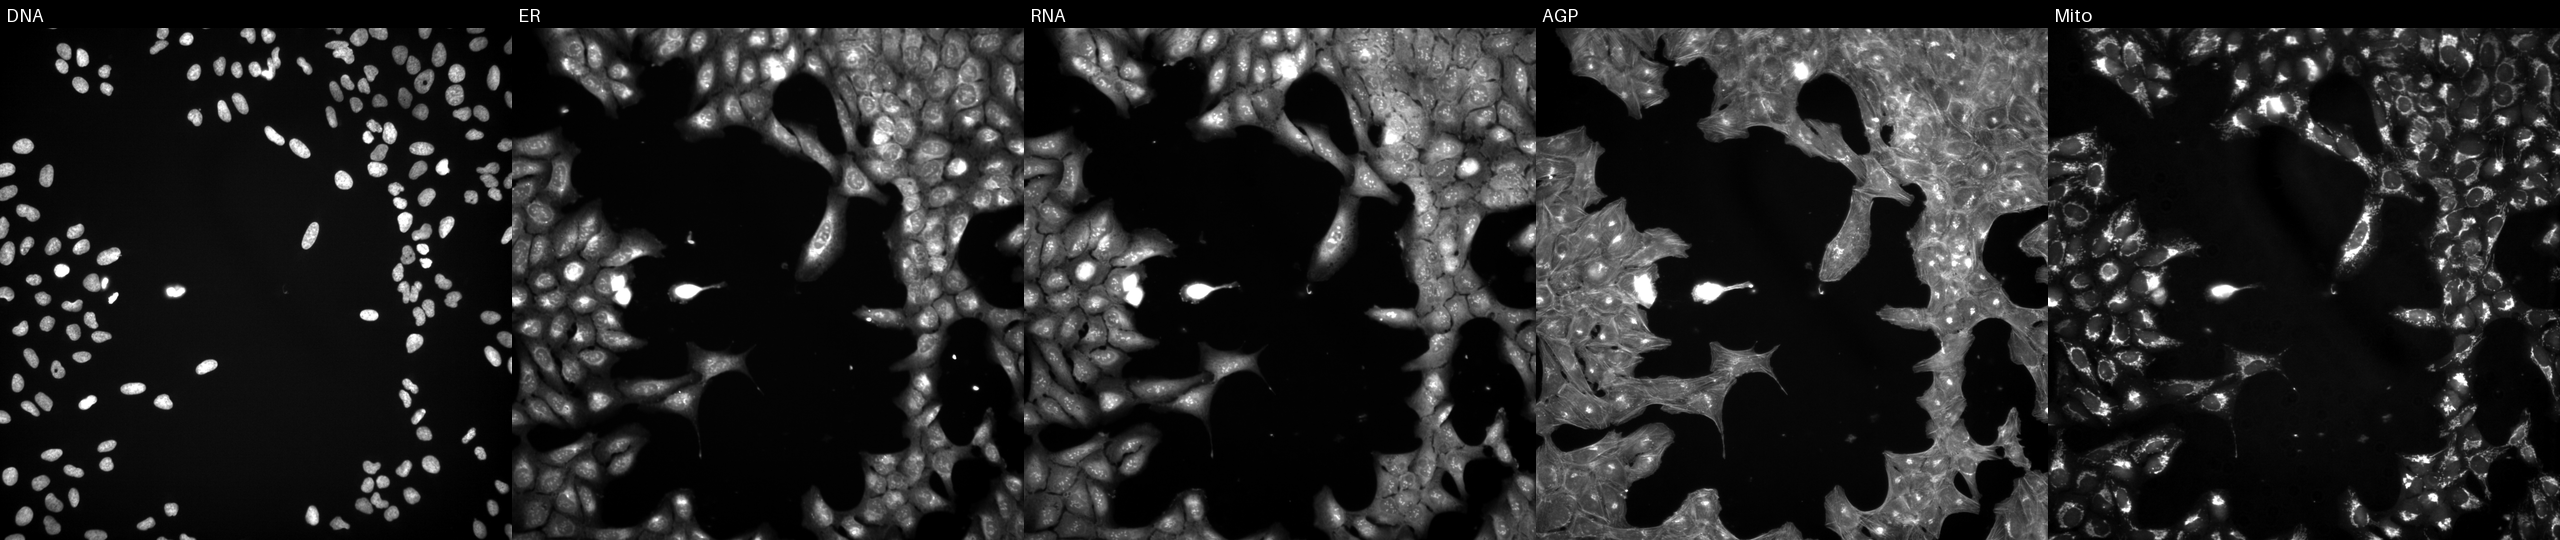
U2OS cells, Cell Painting assay, exposed to a small-molecule compound (InChIKey LGEQQWMQCRIYKG-UHFFFAOYSA-N) (JUMP id JCP2022_049224). Channels (left→right): DNA, ER, RNA, AGP, and Mito. Each panel is percentile-stretched 16-bit fluorescence. Source 3, plate JCPQC053, well I12.